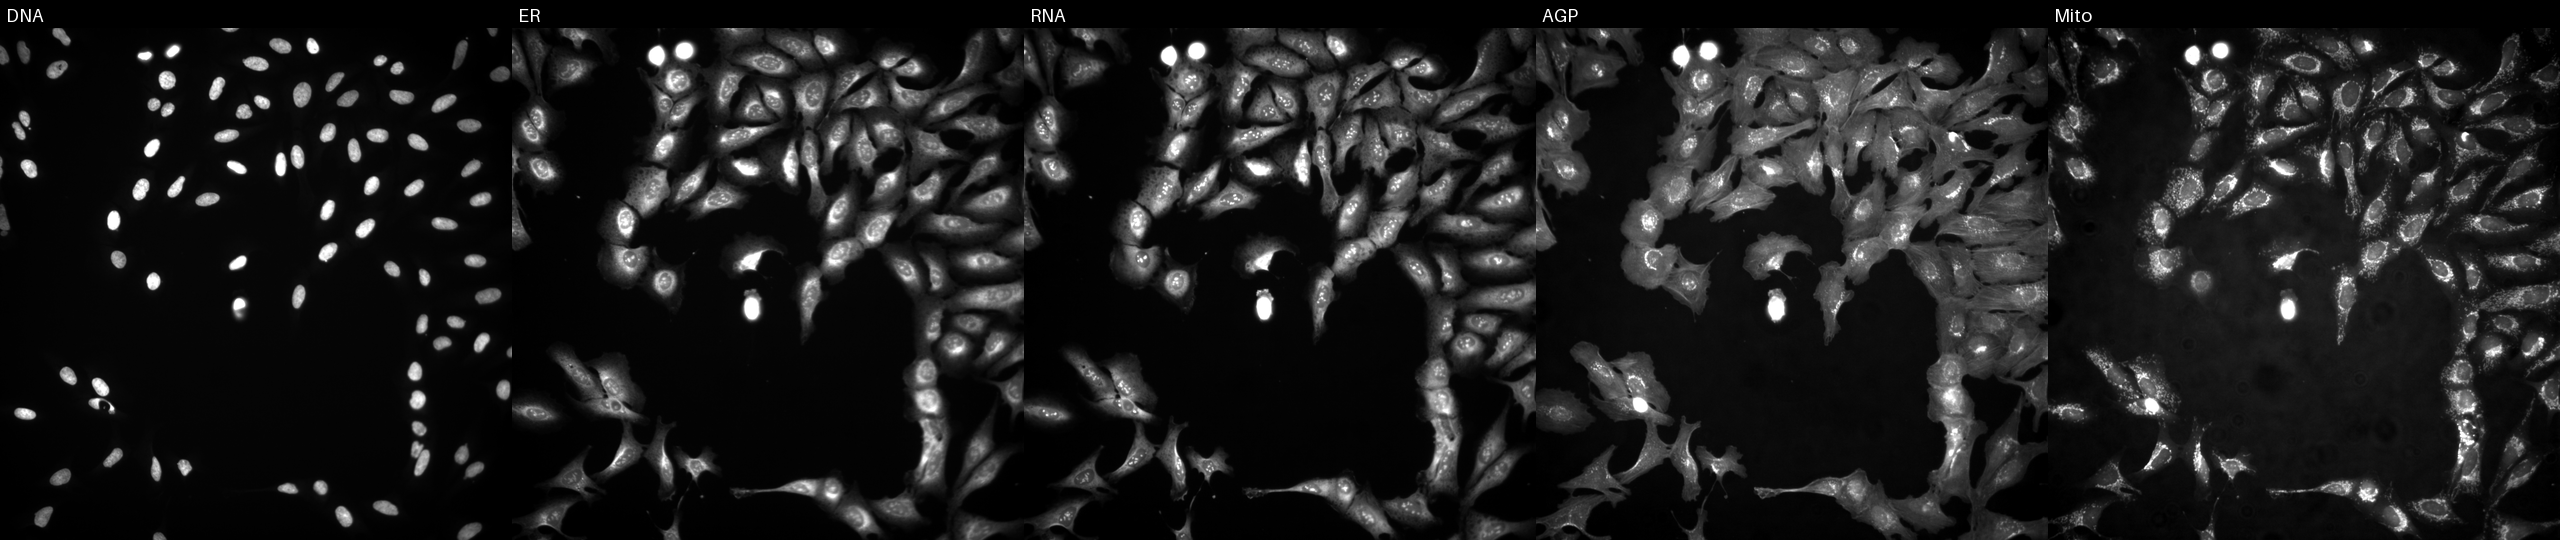
Channels (left→right): Hoechst 33342, concanavalin A, SYTO 14, phalloidin and WGA, MitoTracker. U2OS osteosarcoma cells transduced with an ORF construct for PEX11G (JUMP id JCP2022_904303). Cell Painting assay, JUMP-CP dataset.